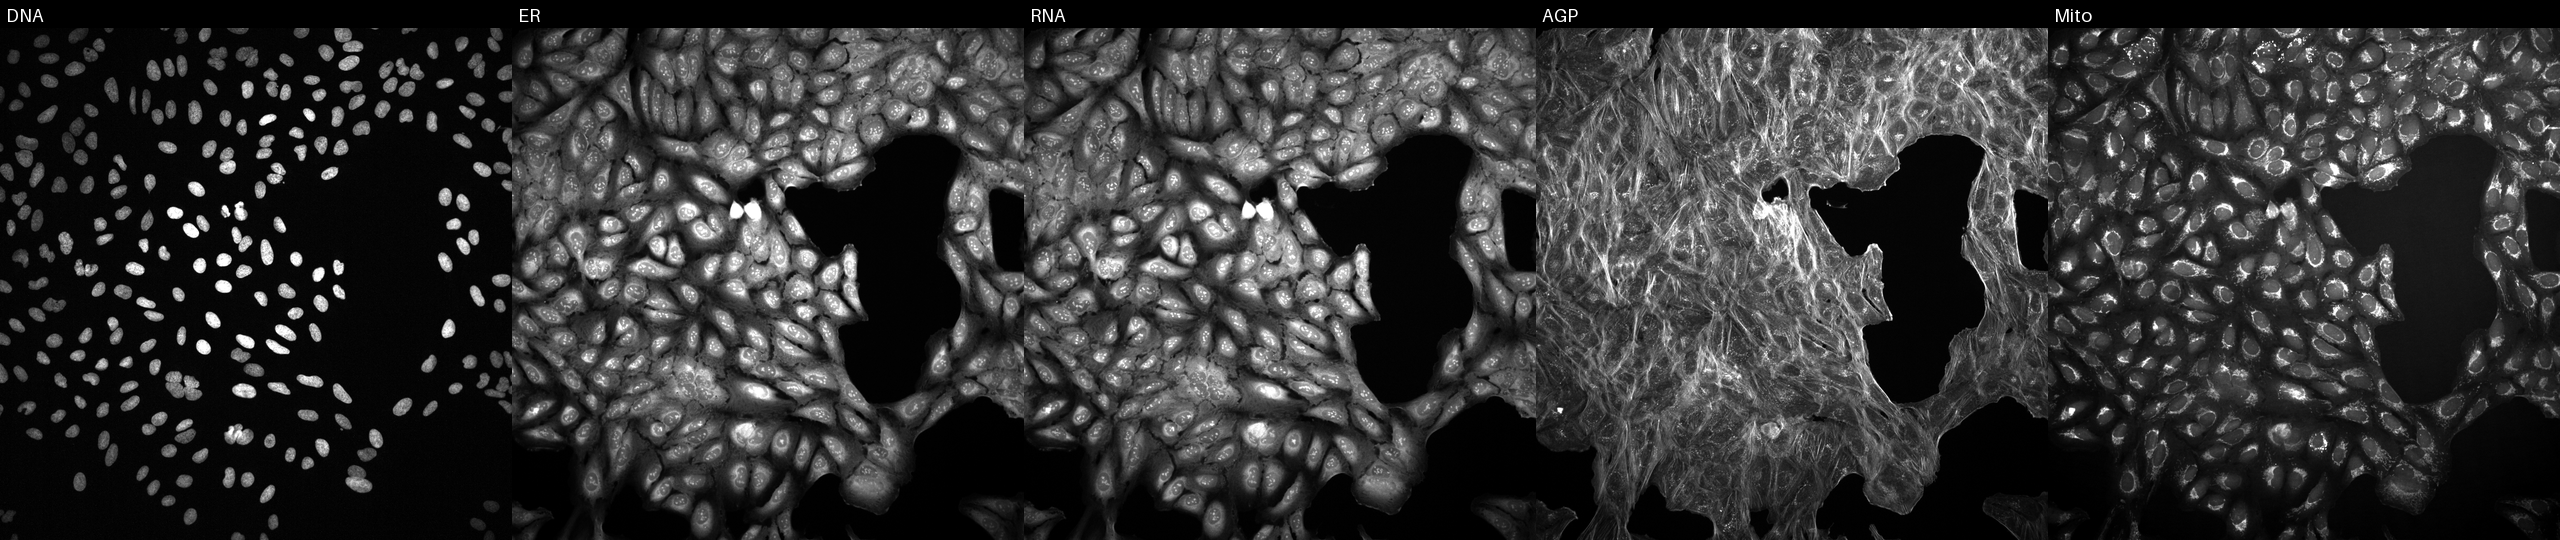
High-content fluorescence microscopy (Cell Painting). Cell line: U2OS. Perturbation: treated with a small-molecule compound (JUMP id JCP2022_031861). Channels (left→right): DNA, ER, RNA, AGP, and Mito. Source 2, plate 1053597936, well K18.